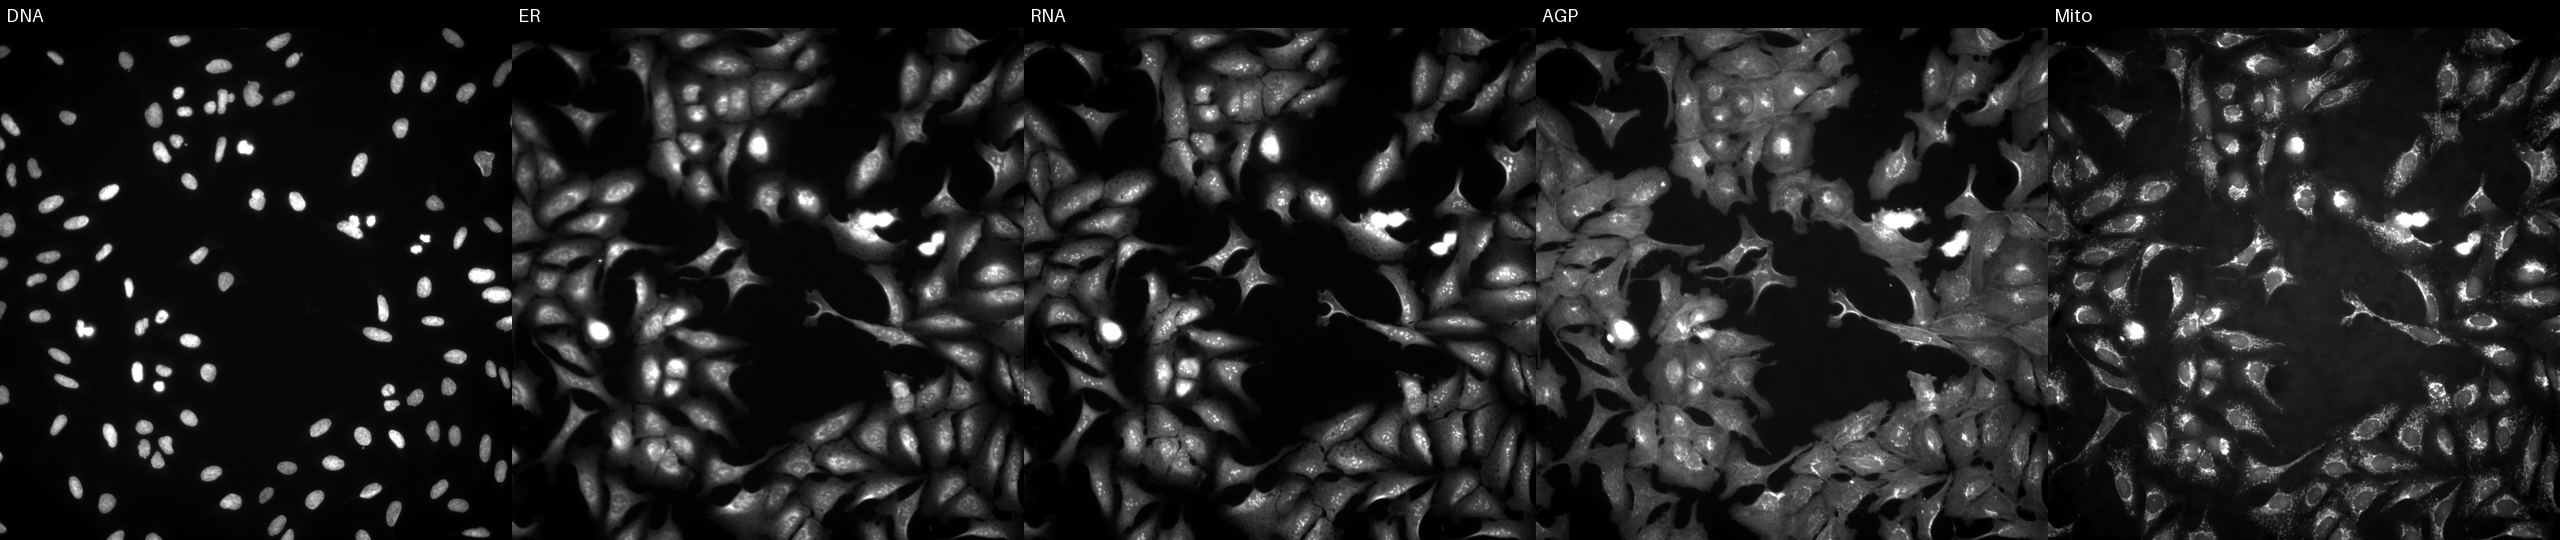
JUMP Cell Painting — ORF plate. U2OS cells transduced with an ORF construct for SLC39A13. The five panels, left to right, show DNA, ER, RNA, AGP, and Mito.